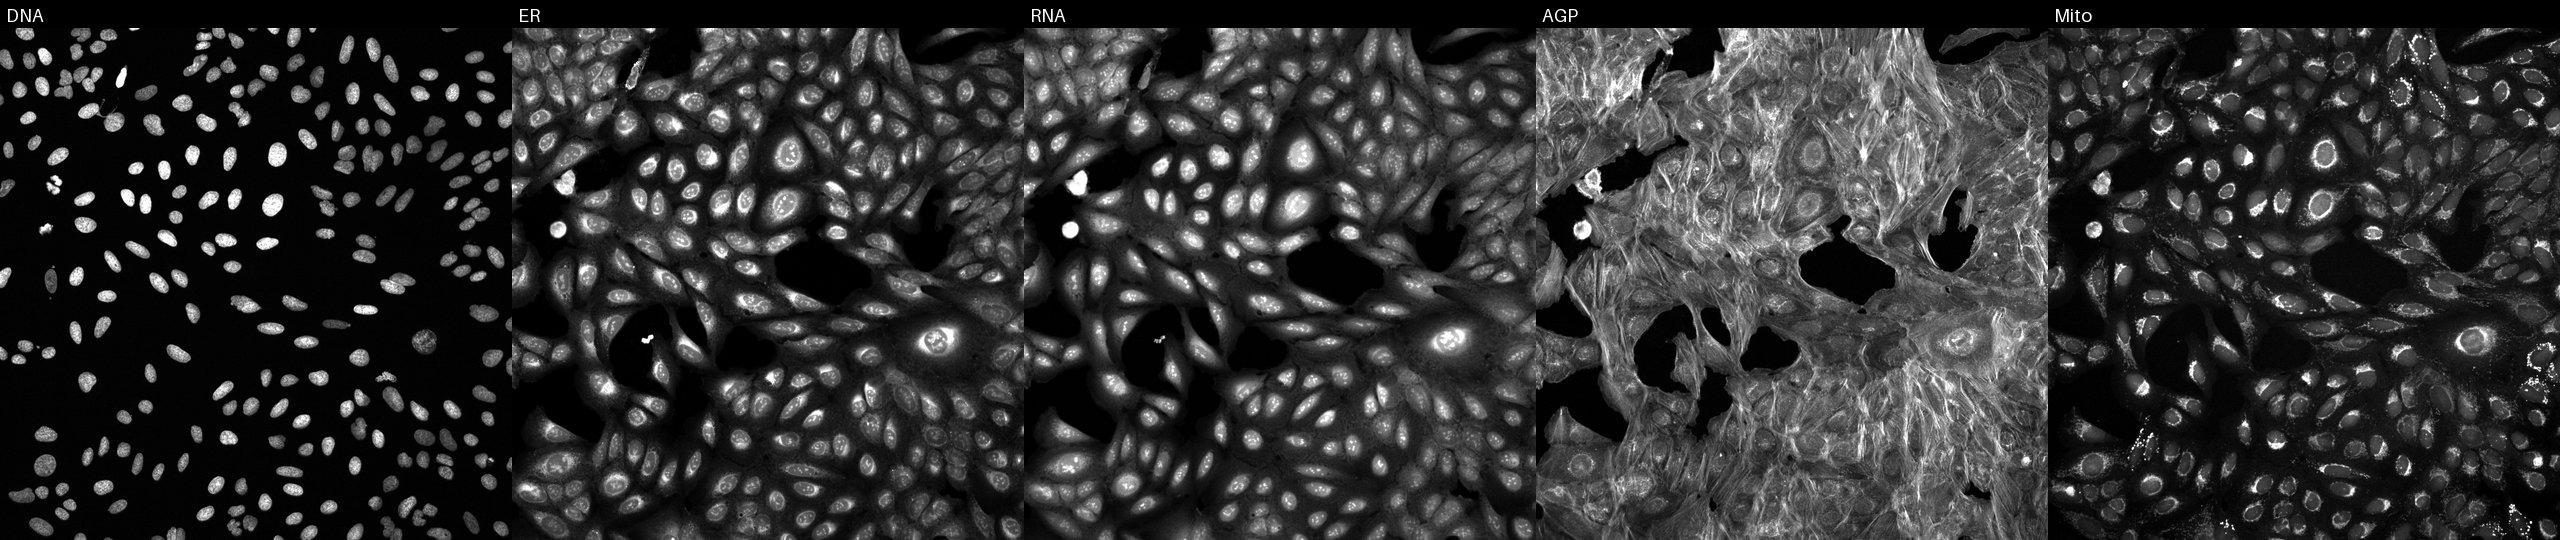
U2OS cells, Cell Painting assay, perturbed with a small-molecule compound (InChIKey BNFRJXLZYUTIII-UHFFFAOYSA-N) (JUMP id JCP2022_007419). Panels show, left to right, DNA (nuclei); ER (endoplasmic reticulum); RNA (nucleoli and cytoplasmic RNA); AGP (actin cytoskeleton, Golgi, and plasma membrane); Mito (mitochondria). Each panel is percentile-stretched 16-bit fluorescence.